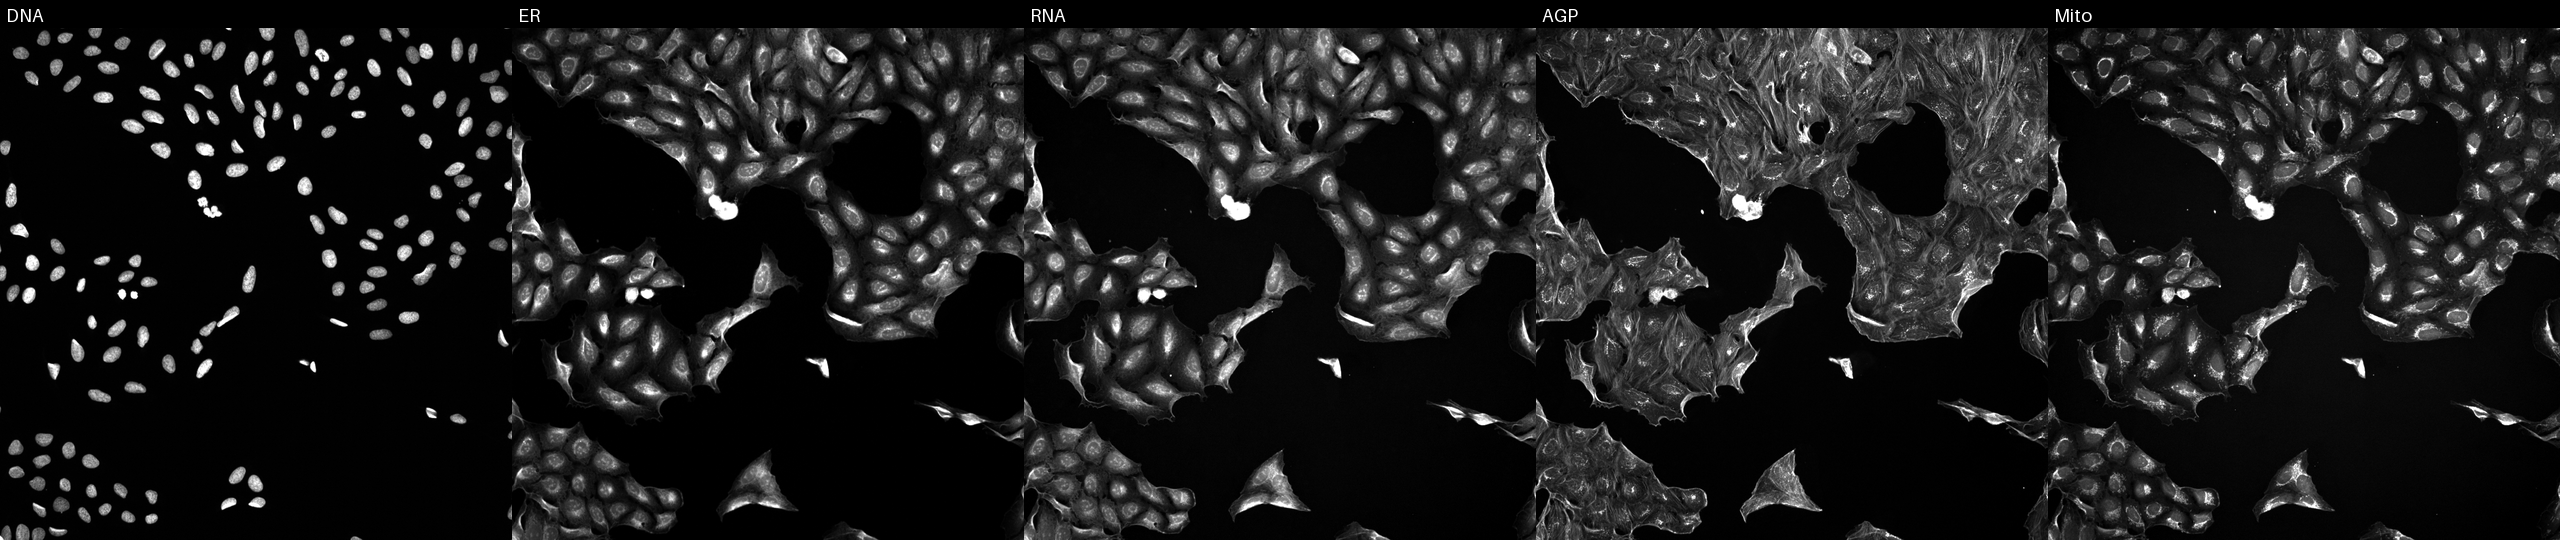
High-content fluorescence microscopy (Cell Painting). Cell line: U2OS. Perturbation: exposed to DMSO alone as a negative control (JUMP id JCP2022_033924). Channels (left→right): DNA (nuclei); ER (endoplasmic reticulum); RNA (nucleoli and cytoplasmic RNA); AGP (actin cytoskeleton, Golgi, and plasma membrane); Mito (mitochondria).